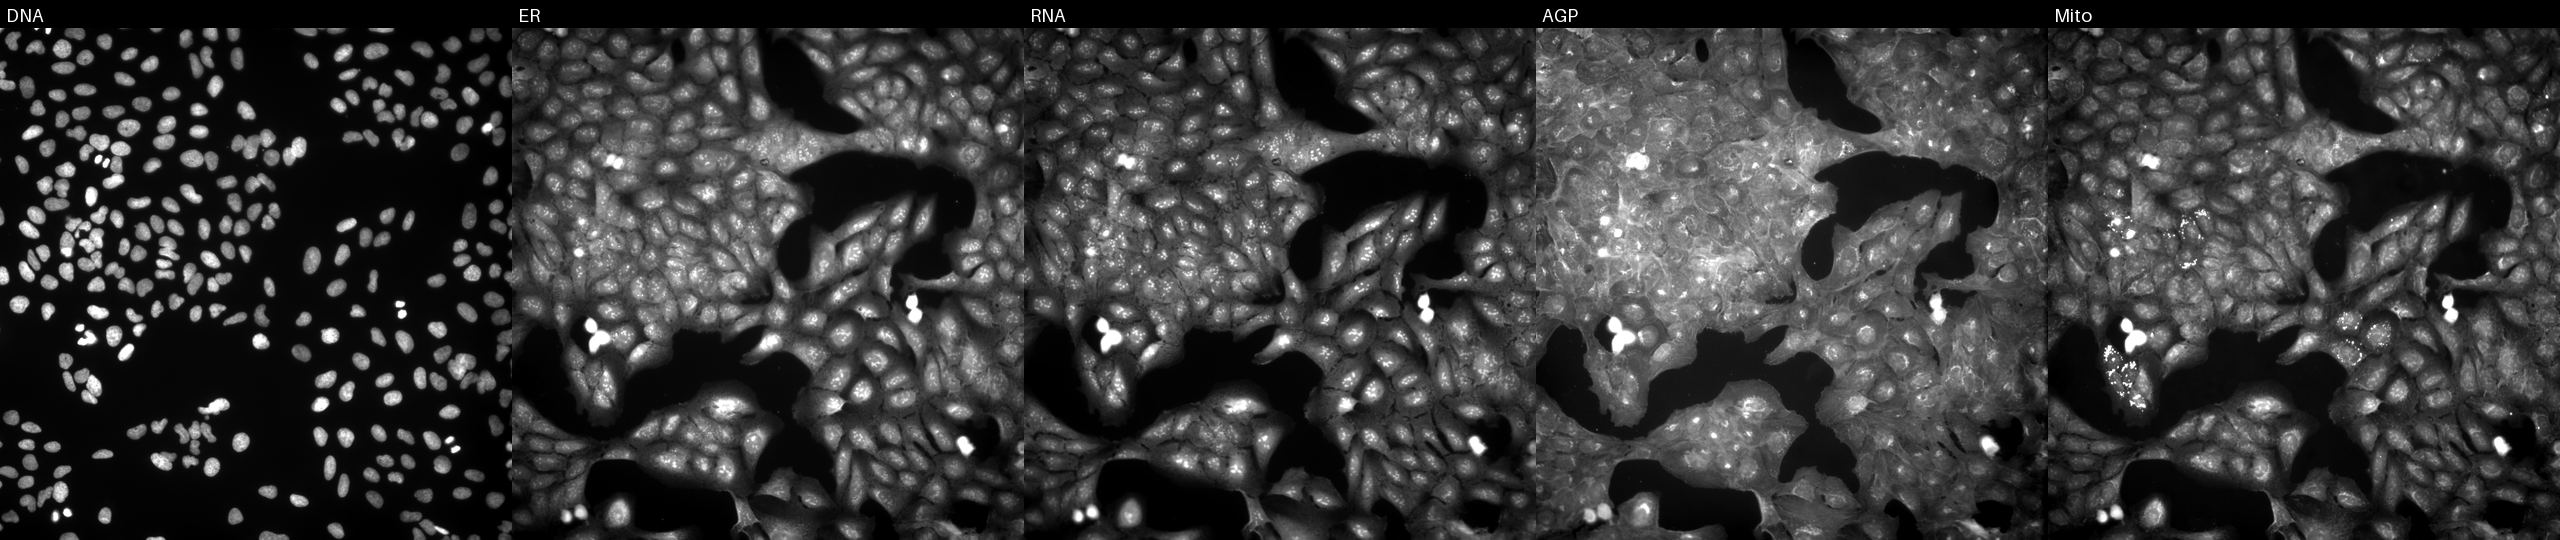
From left to right: DNA (nuclei); ER (endoplasmic reticulum); RNA (nucleoli and cytoplasmic RNA); AGP (actin cytoskeleton, Golgi, and plasma membrane); Mito (mitochondria). U2OS osteosarcoma cells exposed to a small-molecule compound (InChIKey QZVIDIVQEHYYSR-UHFFFAOYSA-N) (JUMP id JCP2022_076971). Cell Painting assay, JUMP-CP dataset. Source 9, plate GR00003381, well X21.